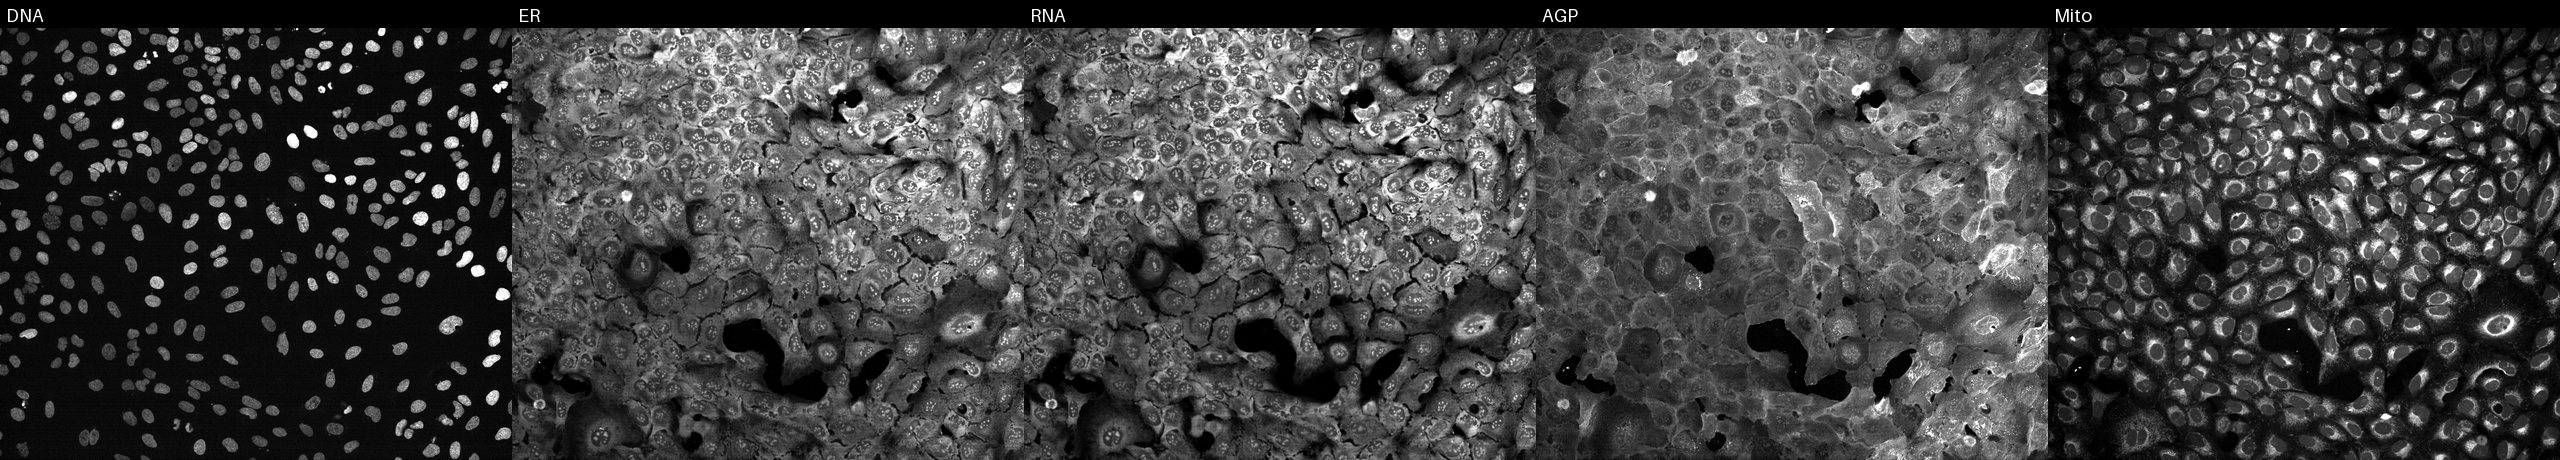
High-content fluorescence microscopy (Cell Painting). Cell line: U2OS. Perturbation: with ARFGAP1 knocked out by CRISPR (JUMP id JCP2022_800557). Panels show, left to right, Hoechst 33342, concanavalin A, SYTO 14, phalloidin and WGA, MitoTracker.